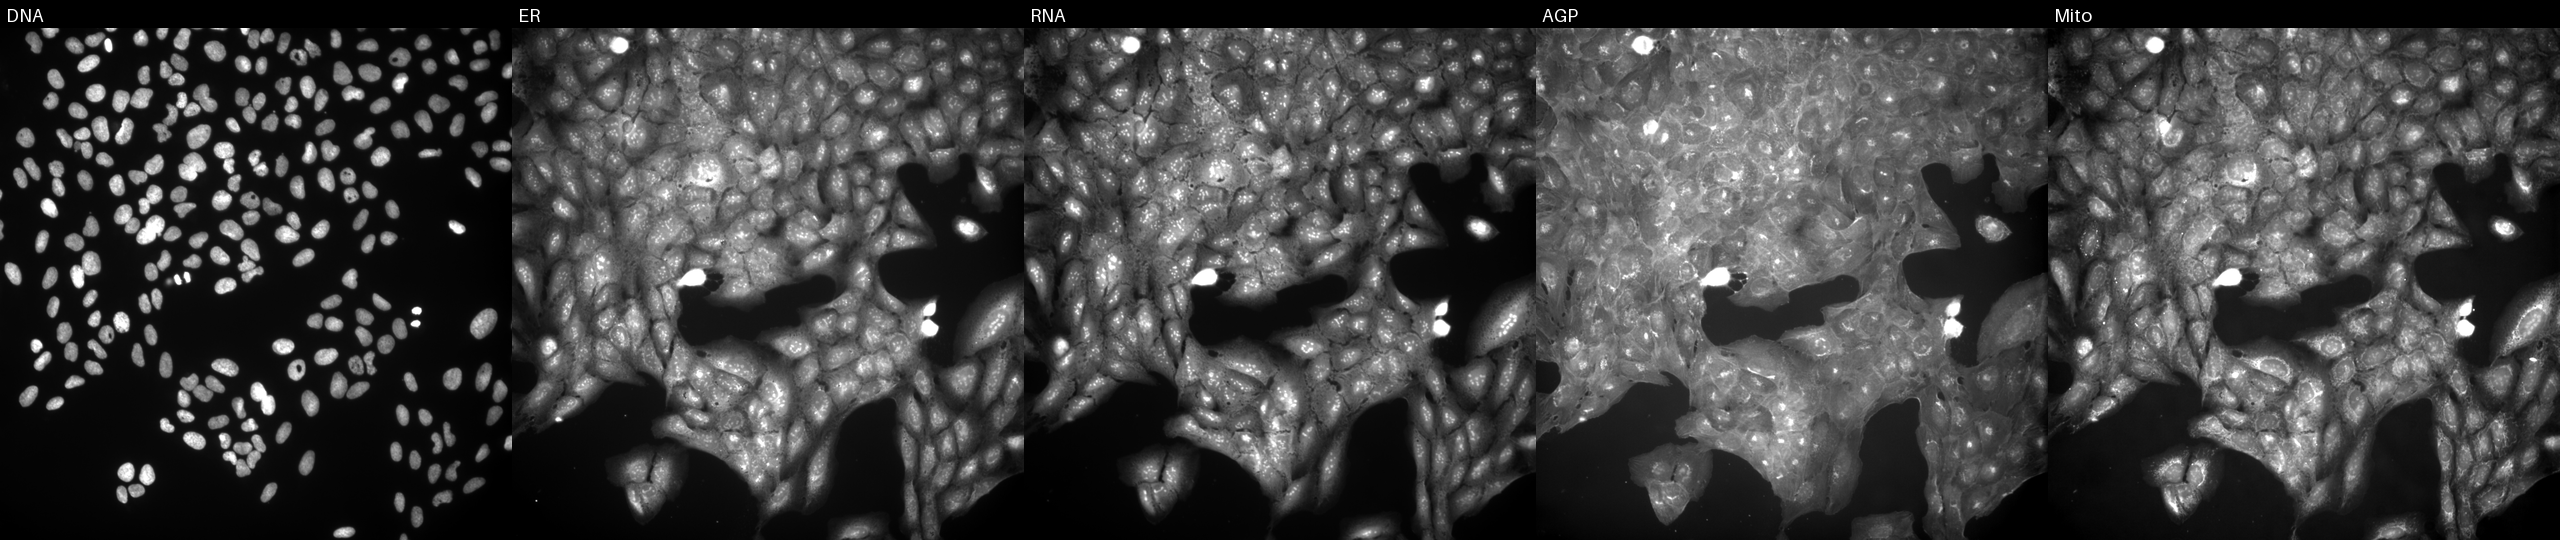
U2OS cells, Cell Painting assay, treated with a small-molecule compound (InChIKey AWHWKYGWHLHNDQ-UHFFFAOYSA-N). Channels (left→right): DNA (nuclei); ER (endoplasmic reticulum); RNA (nucleoli and cytoplasmic RNA); AGP (actin cytoskeleton, Golgi, and plasma membrane); Mito (mitochondria). Each panel is percentile-stretched 16-bit fluorescence.